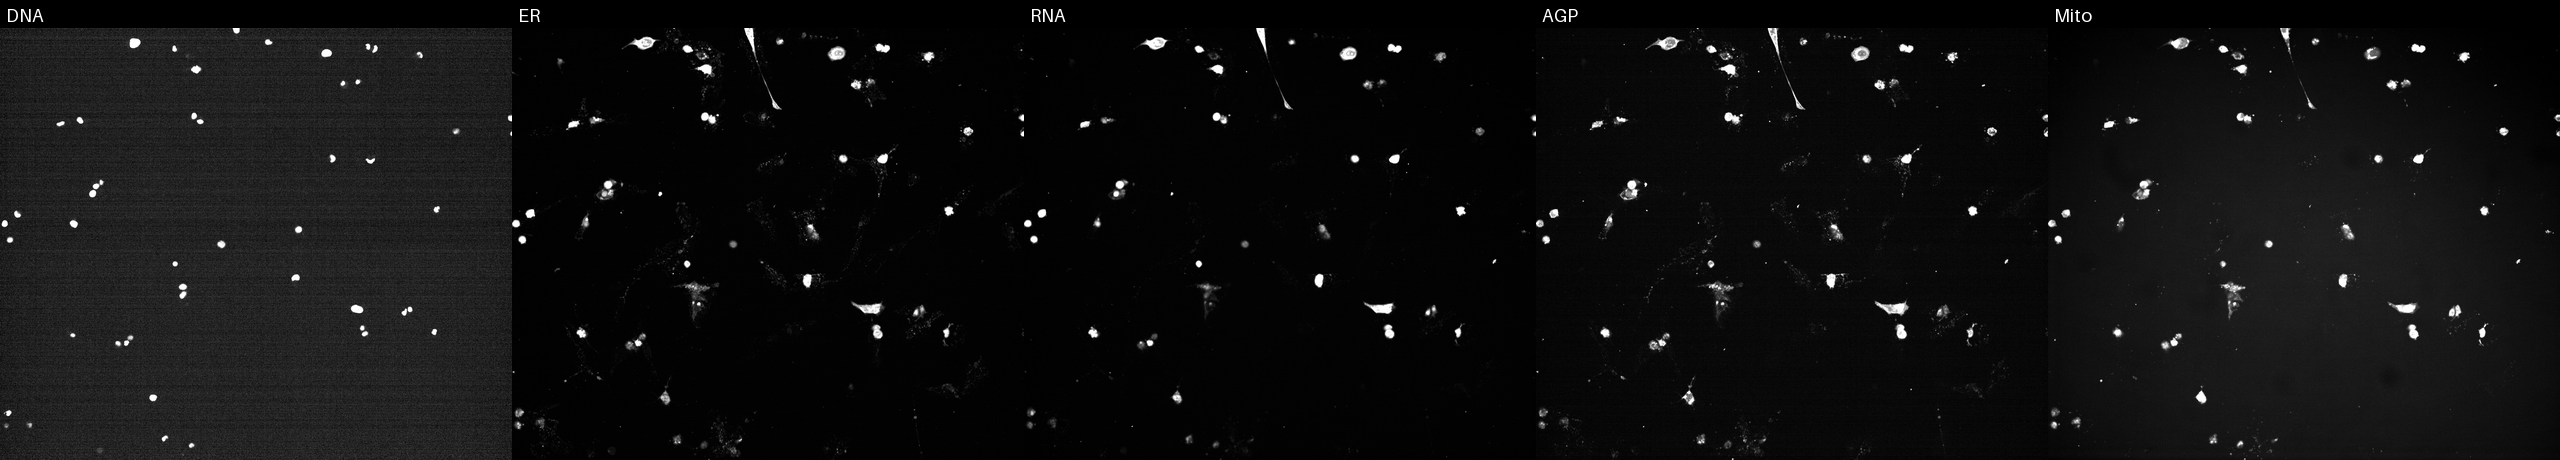
High-content fluorescence microscopy (Cell Painting). Cell line: U2OS. Perturbation: treated with a small-molecule compound (InChIKey DPJNKUOXBZSZAI-UHFFFAOYSA-N) (JUMP id JCP2022_017377). From left to right: Hoechst 33342, concanavalin A, SYTO 14, phalloidin and WGA, MitoTracker.